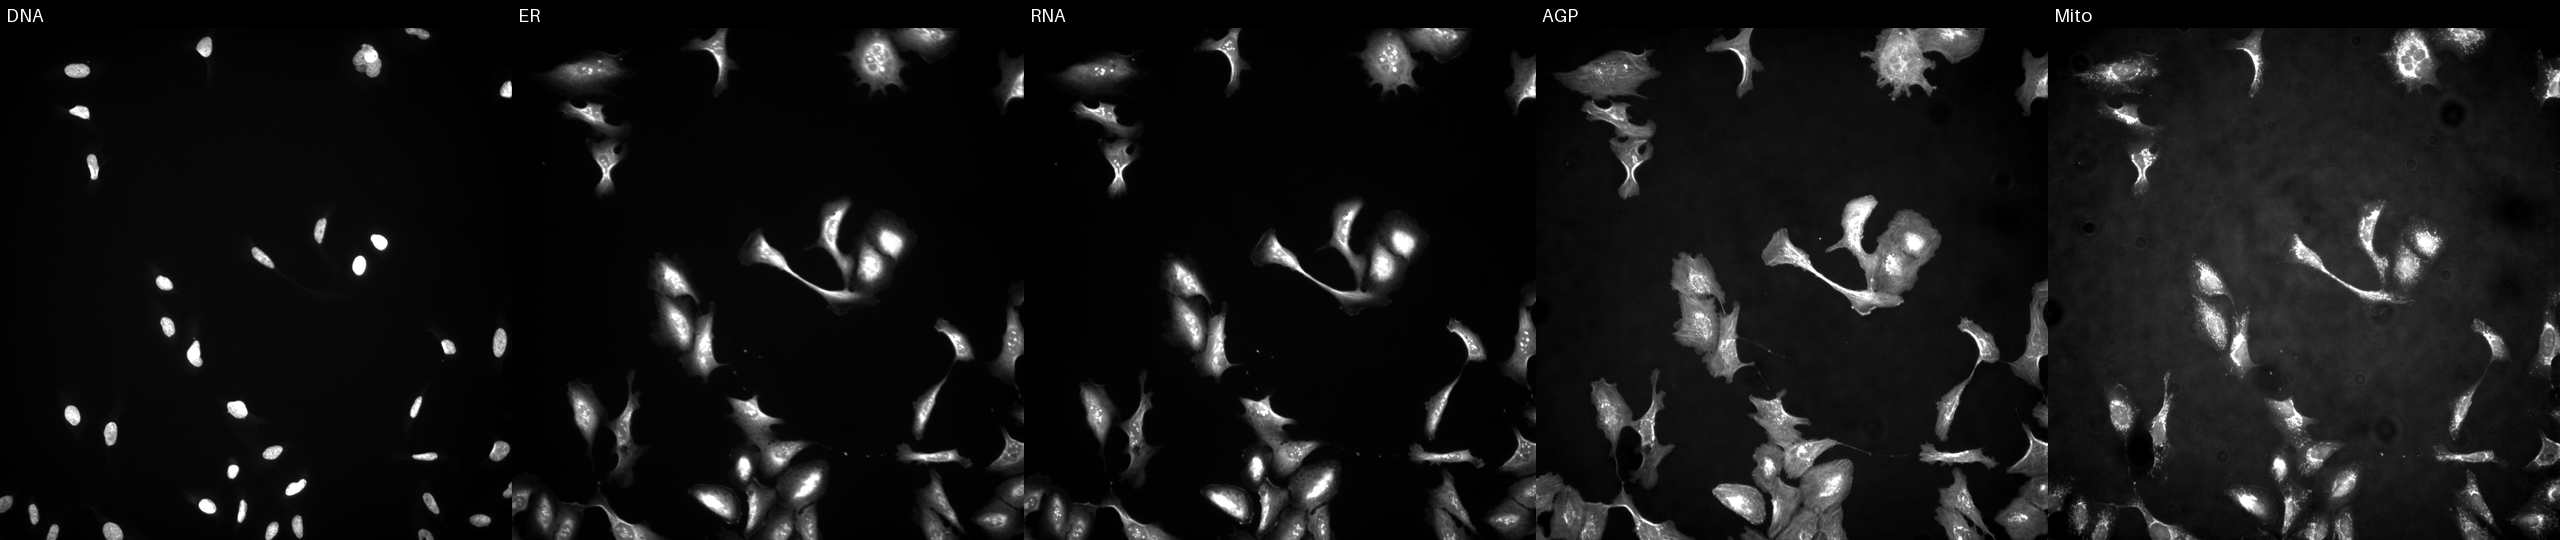
Five-channel Cell Painting image of U2OS cells transduced with an ORF construct for PANK1. Channels (left→right): Hoechst 33342, concanavalin A, SYTO 14, phalloidin and WGA, MitoTracker.